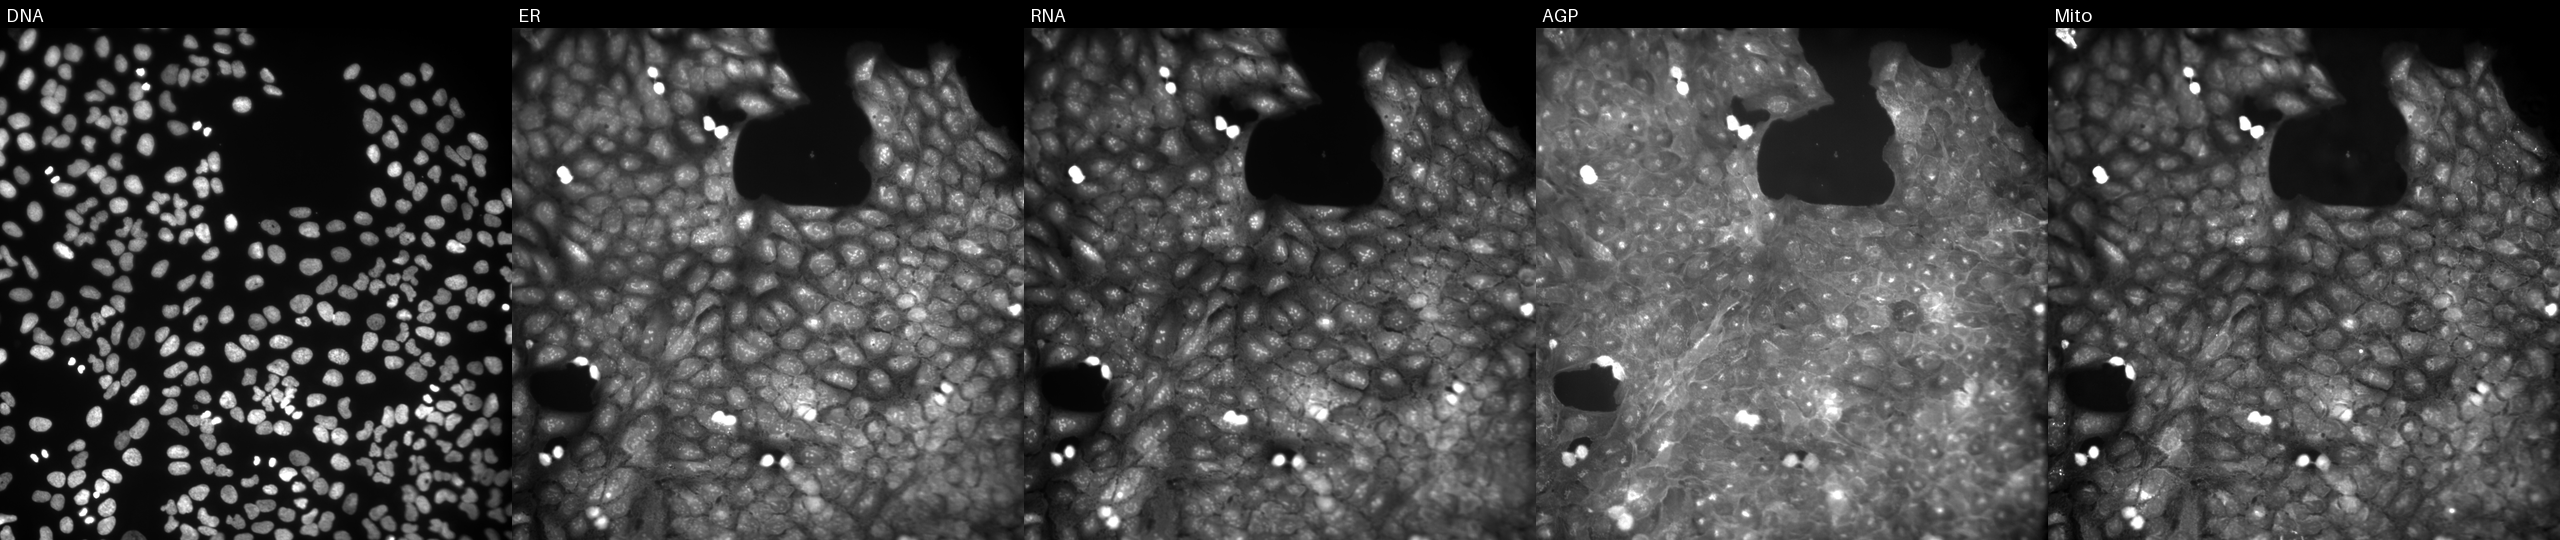
U2OS cells, Cell Painting assay, treated with a small-molecule compound (JUMP id JCP2022_062663). Channels (left→right): Hoechst 33342, concanavalin A, SYTO 14, phalloidin and WGA, MitoTracker. Each panel is percentile-stretched 16-bit fluorescence.